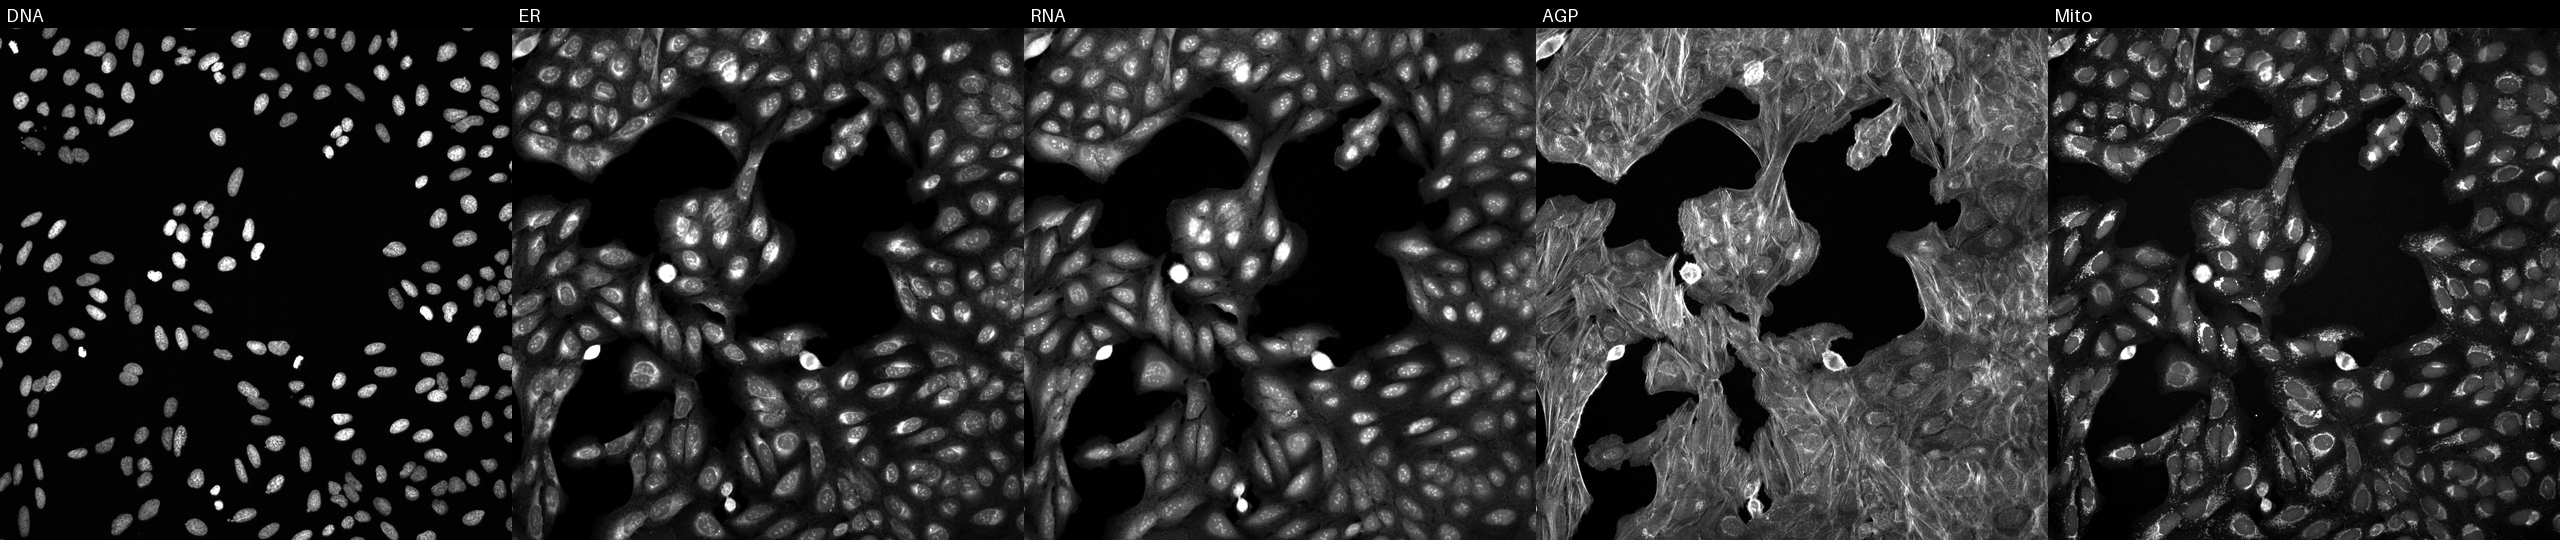
High-content fluorescence microscopy (Cell Painting). Cell line: U2OS. Perturbation: treated with a small-molecule compound (InChIKey LWNDVGCPPAOGCG-UHFFFAOYSA-N) [SMILES: O=C(c1ccc(-c2nc3ccccc3s2)s1)N1CCOCC1] (JUMP id JCP2022_052174). Panels show, left to right, DNA (nuclei); ER (endoplasmic reticulum); RNA (nucleoli and cytoplasmic RNA); AGP (actin cytoskeleton, Golgi, and plasma membrane); Mito (mitochondria). Source 6, plate 110000293083, well P18.